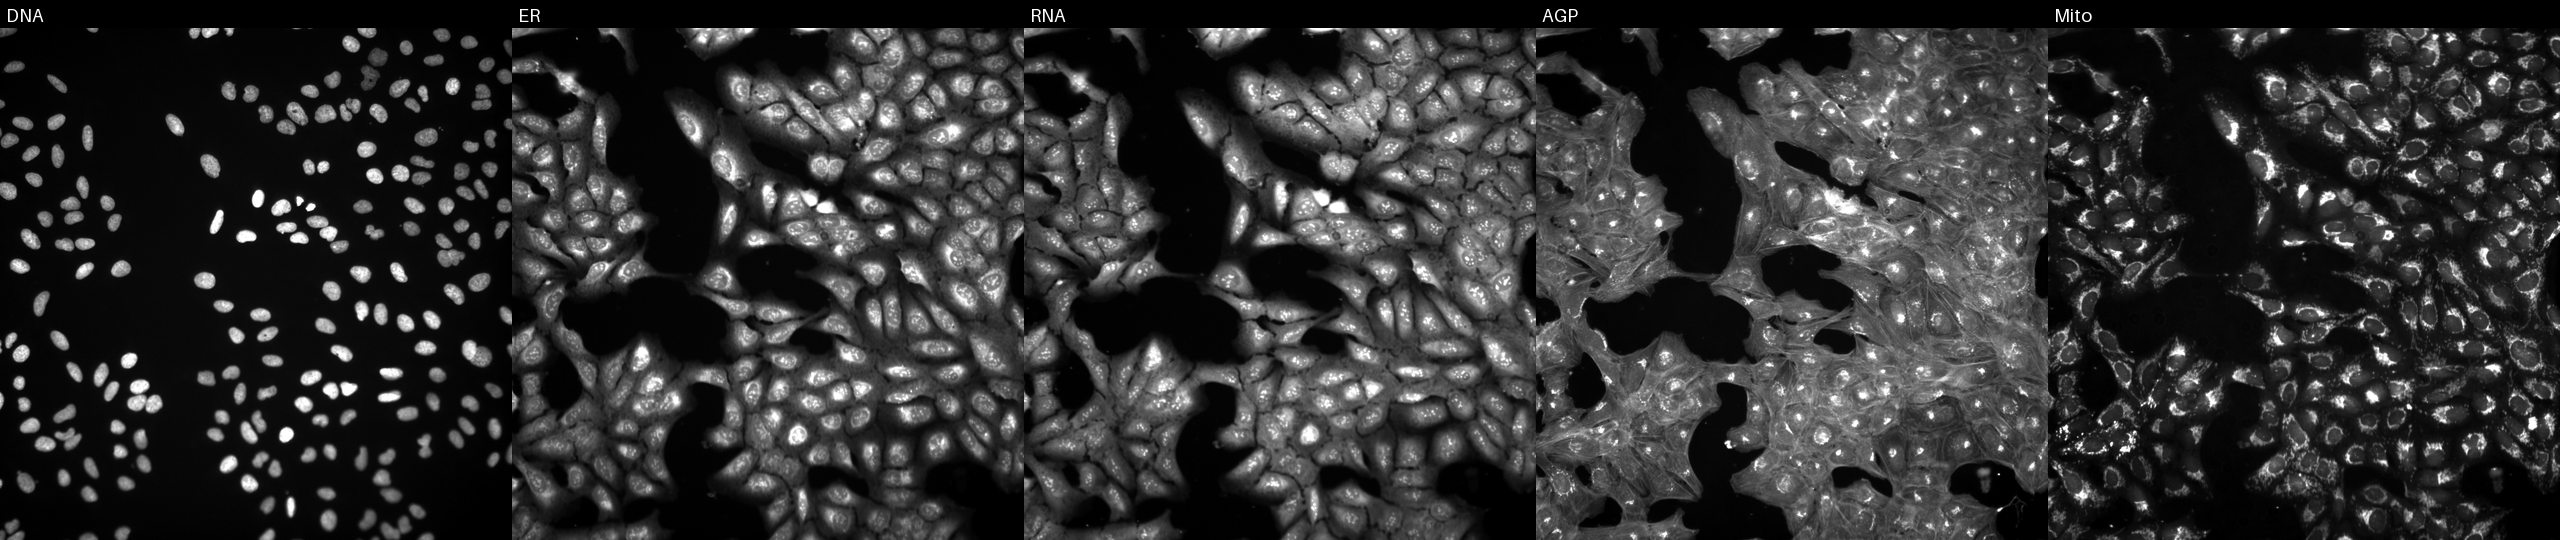
U2OS cells, Cell Painting assay, untreated (empty-well control) (JUMP id JCP2022_999999). The five panels, left to right, show DNA, ER, RNA, AGP, and Mito. Each panel is percentile-stretched 16-bit fluorescence. Source 3, plate BR5867b3, well P11.